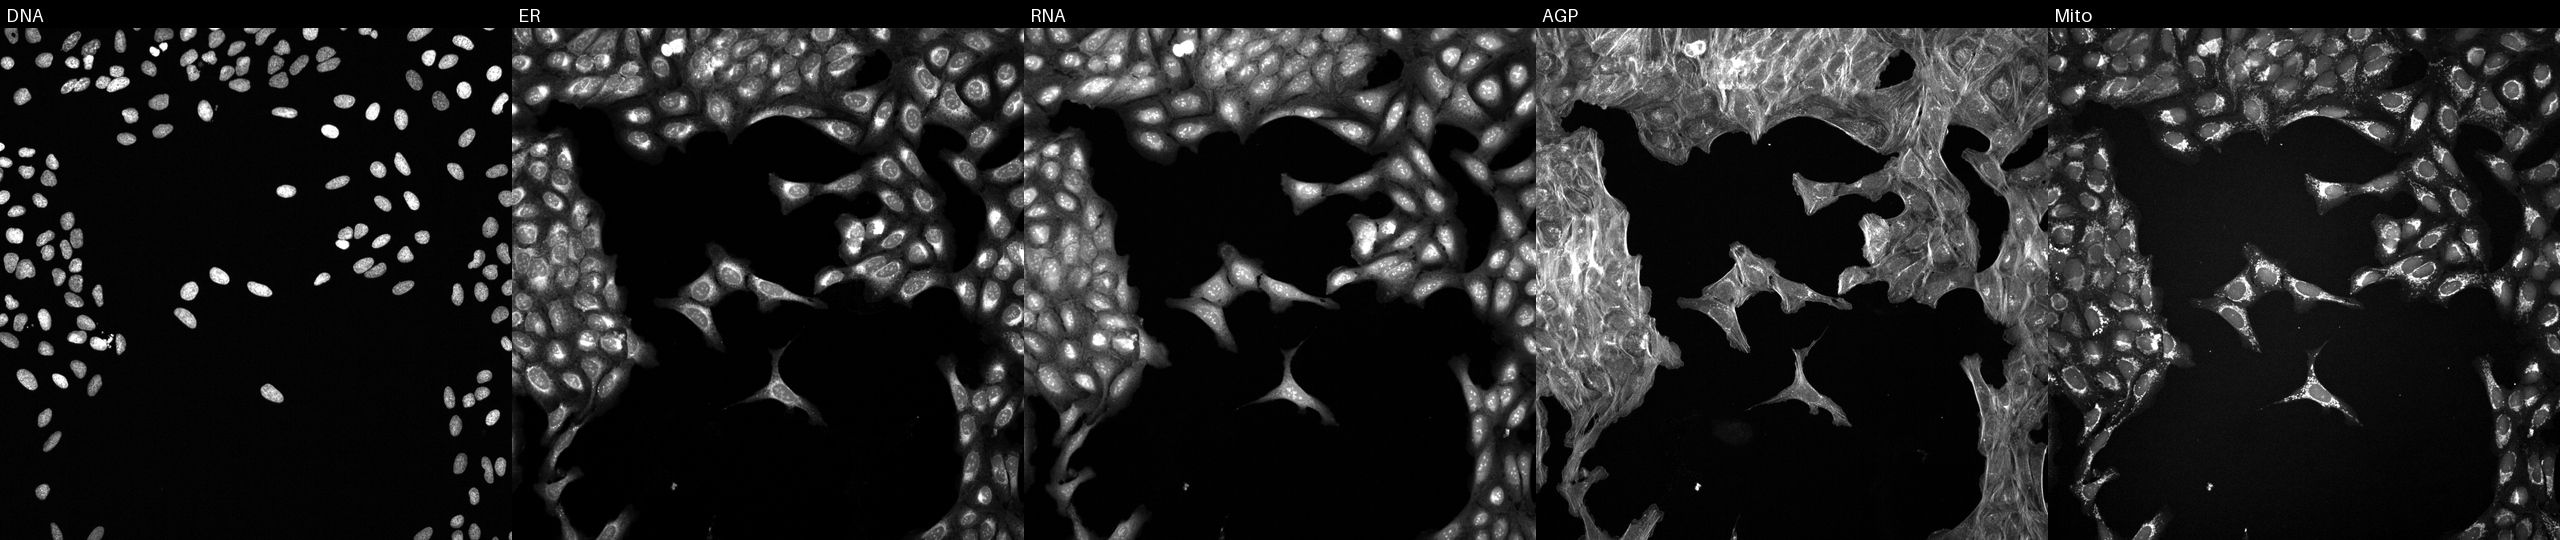
This image strip shows the five Cell Painting channels for a single field of U2OS cells treated with a small-molecule compound (InChIKey SVQRNUGOBJUJPF-UHFFFAOYSA-N). Panels show, left to right, Hoechst 33342, concanavalin A, SYTO 14, phalloidin and WGA, MitoTracker.